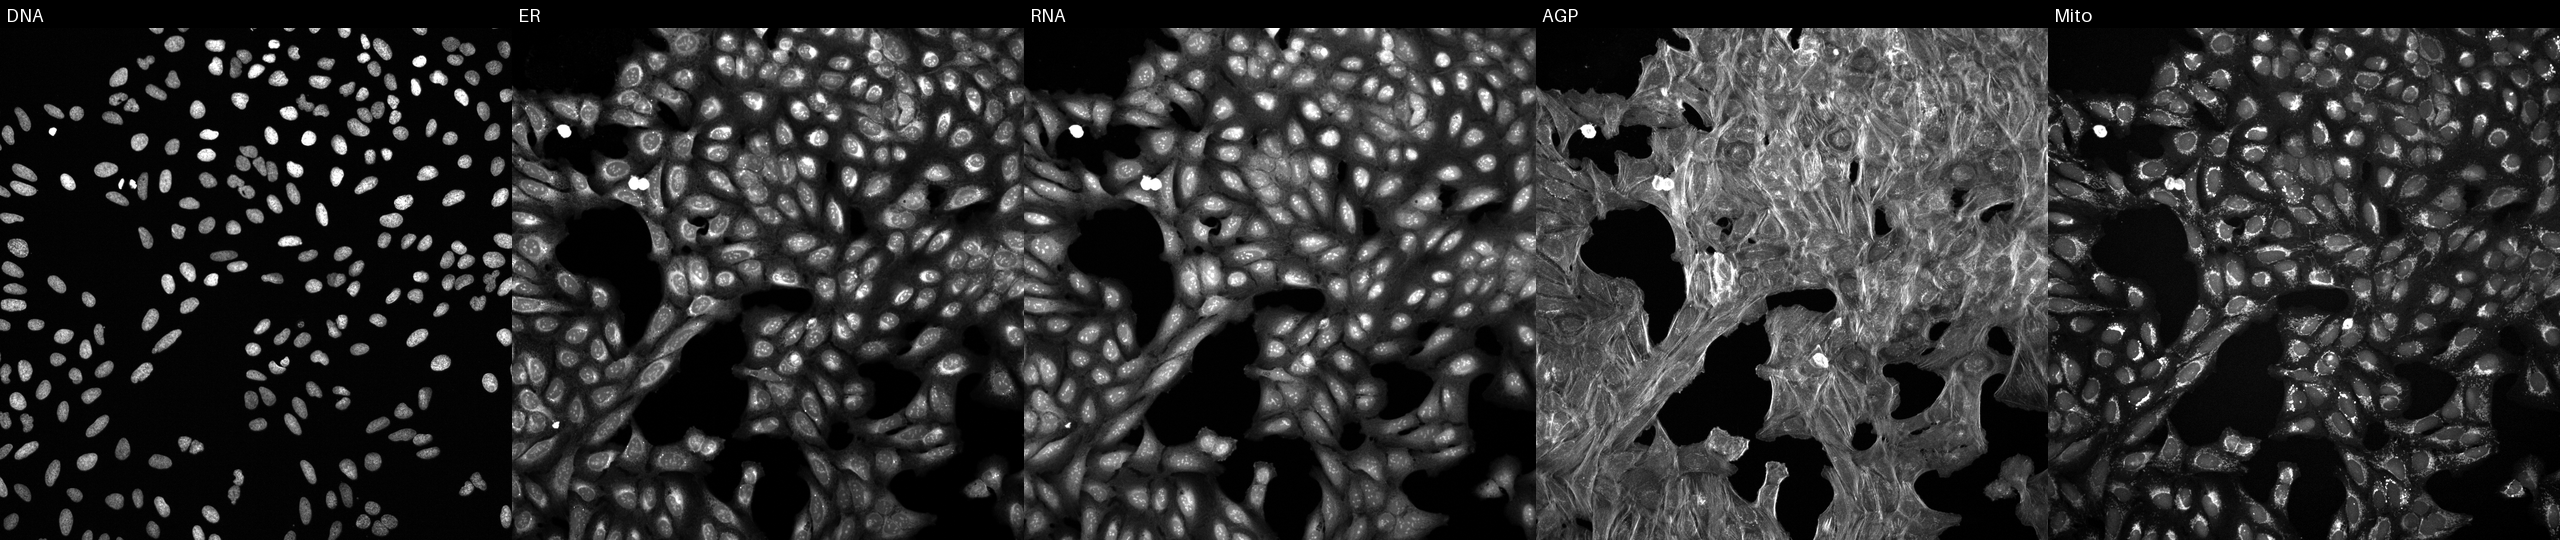
U2OS cells, Cell Painting assay, treated with DMSO vehicle only (negative control). From left to right: DNA, ER, RNA, AGP, and Mito. Each panel is percentile-stretched 16-bit fluorescence.